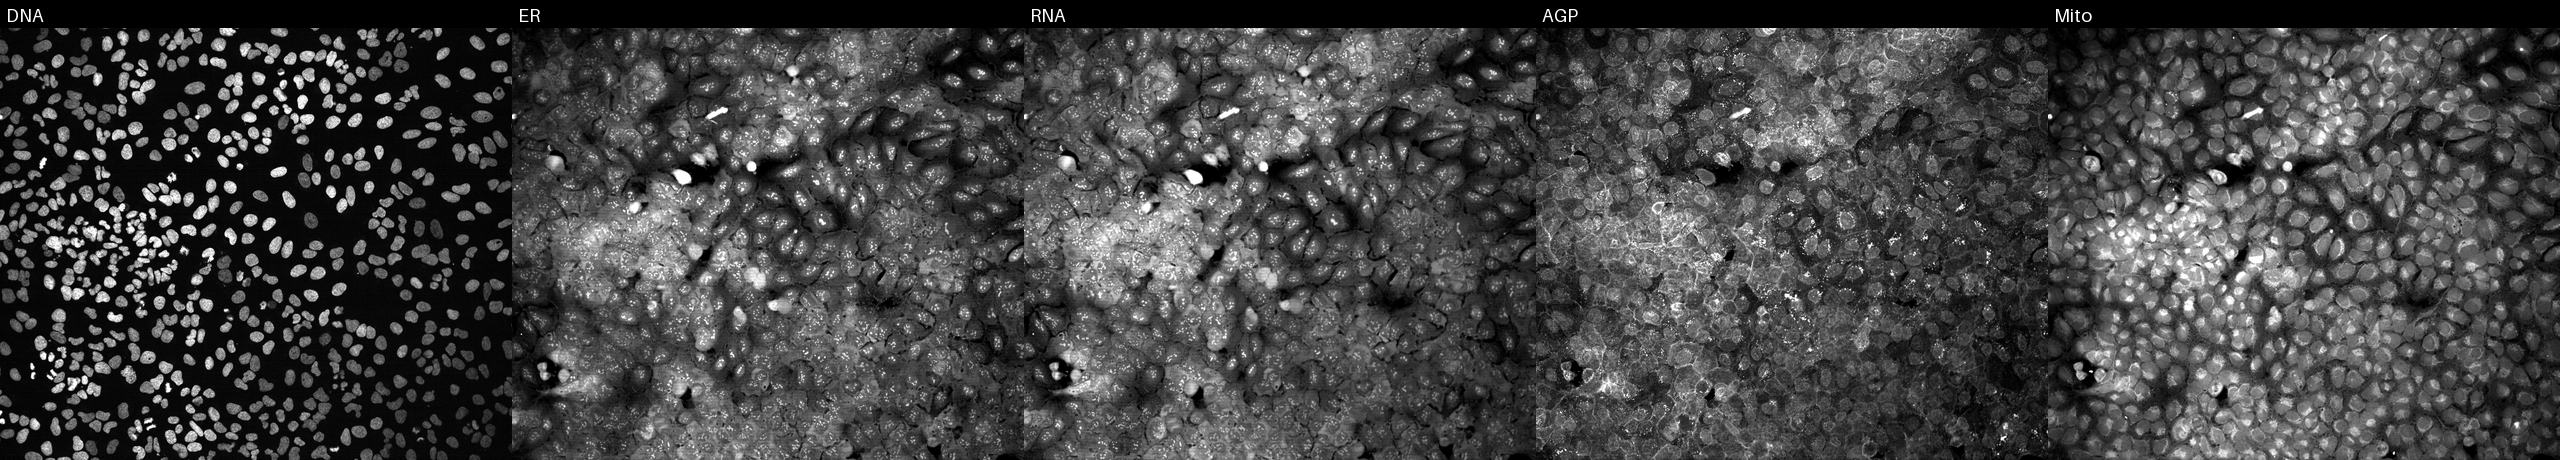
Five-channel Cell Painting image of U2OS cells with a non-targeting CRISPR guide (negative control). Panels show, left to right, Hoechst 33342, concanavalin A, SYTO 14, phalloidin and WGA, MitoTracker.